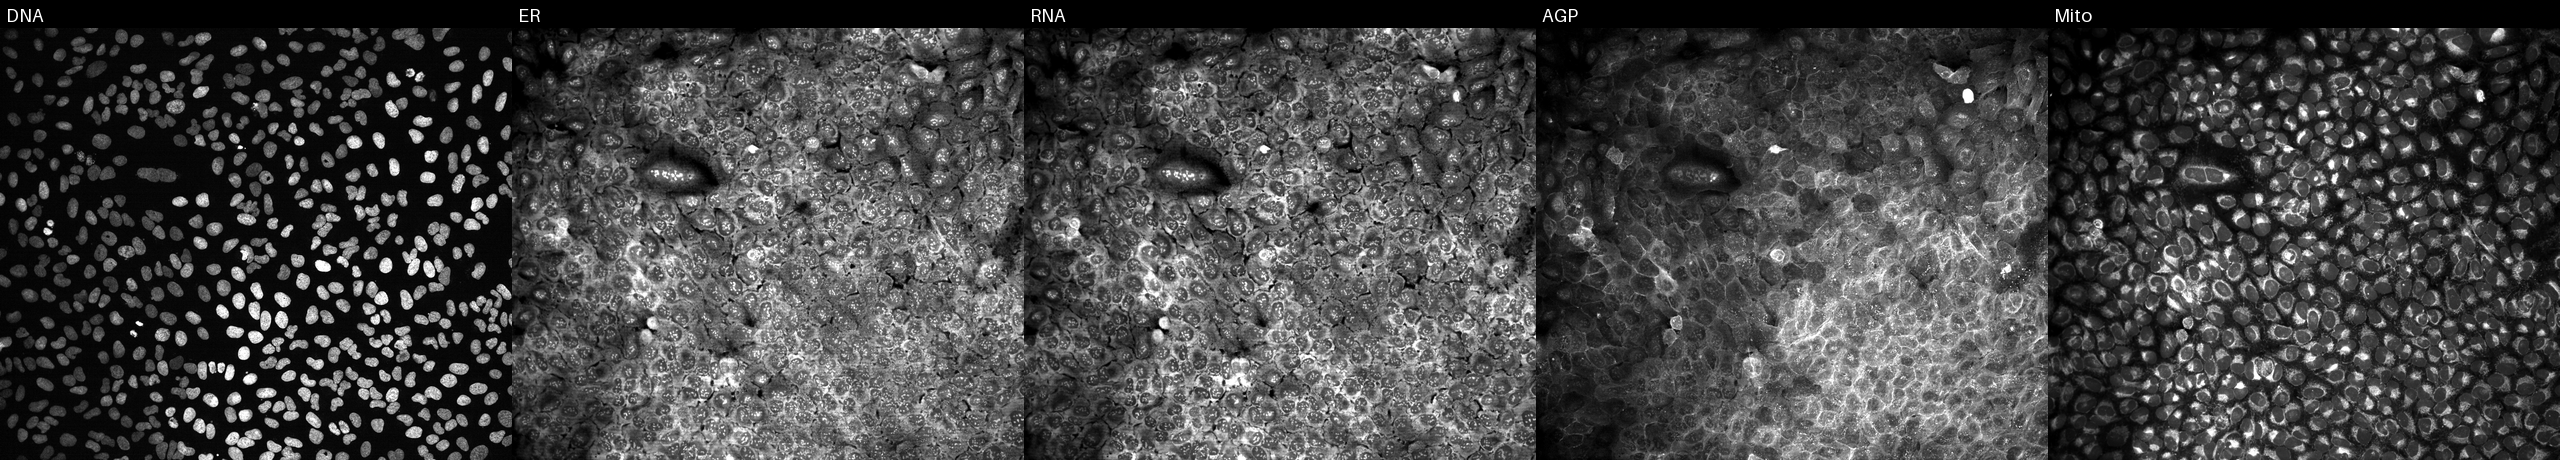
JUMP Cell Painting — CRISPR plate. U2OS cells following CRISPR knockout of PRDM15 (JUMP id JCP2022_805491). The five panels, left to right, show DNA, ER, RNA, AGP, and Mito. Source 13, plate CP-CC9-R6-19, well F22.